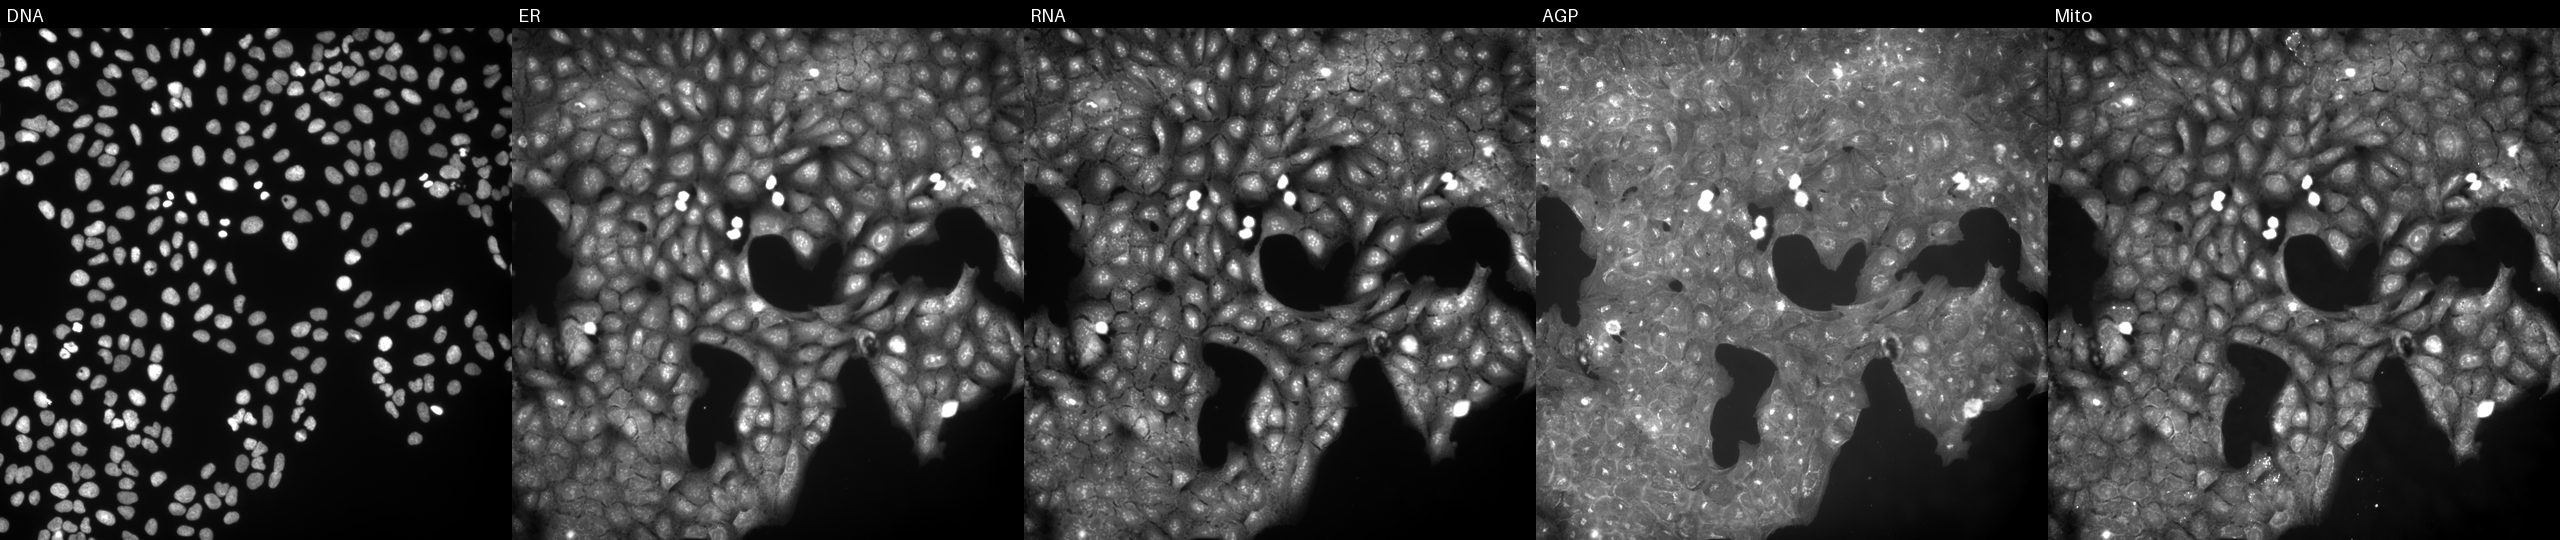
High-content fluorescence microscopy (Cell Painting). Cell line: U2OS. Perturbation: perturbed with a small-molecule compound (InChIKey DXJLGVQOSRWIHI-UHFFFAOYSA-N). Panels show, left to right, Hoechst 33342, concanavalin A, SYTO 14, phalloidin and WGA, MitoTracker. Source 9, plate GR00003381, well L27.